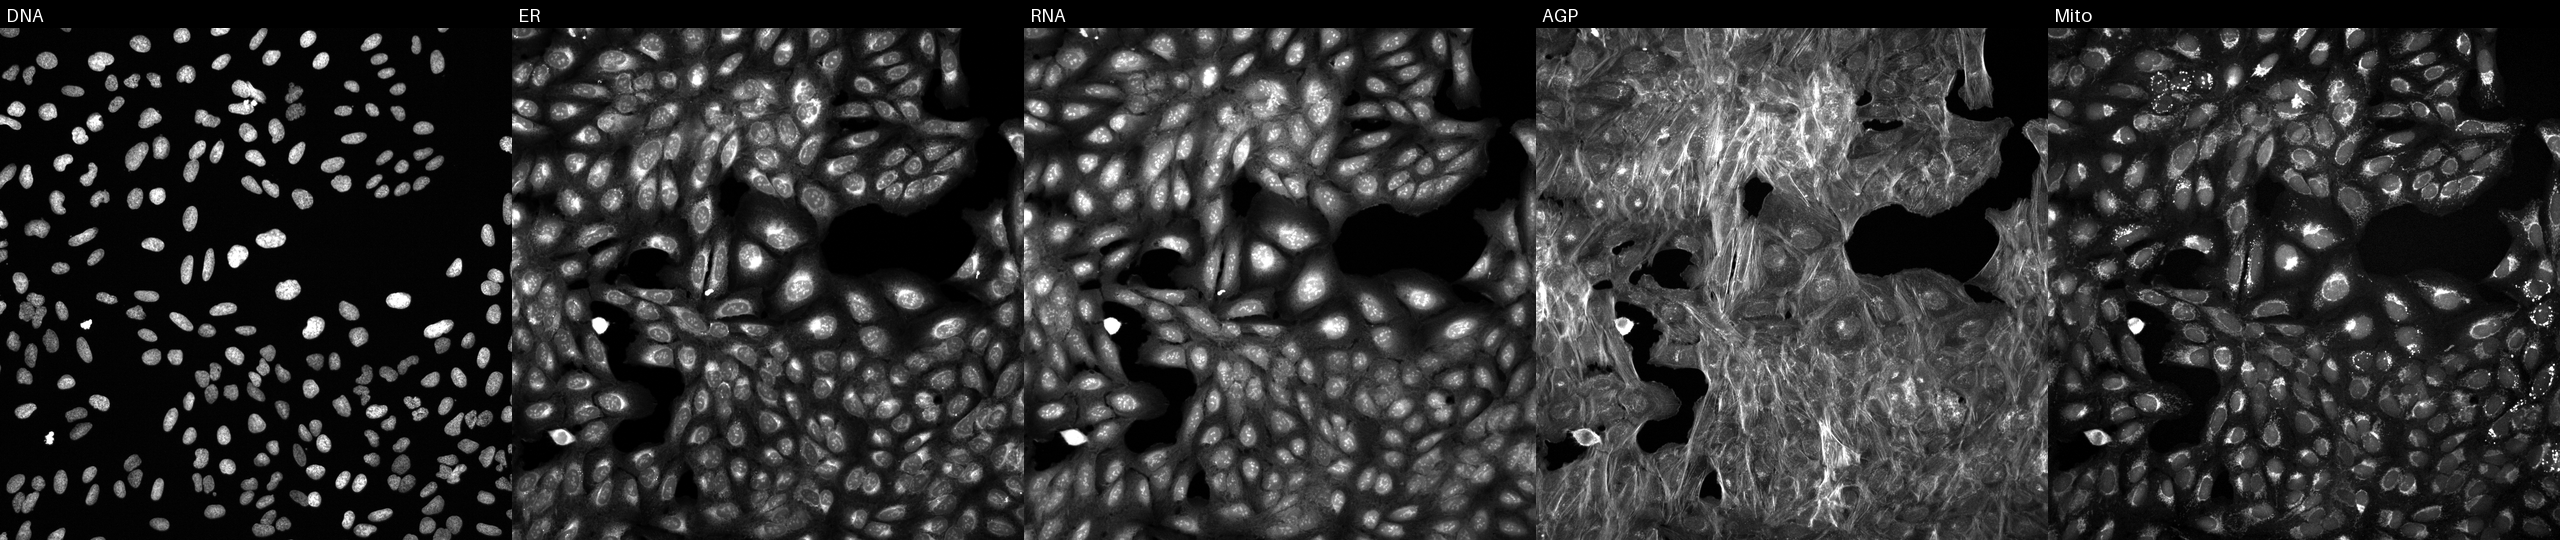
Five-channel Cell Painting image of U2OS cells exposed to a small-molecule compound (InChIKey MNLJEVJCWDJMRS-UHFFFAOYSA-N) (JUMP id JCP2022_055288). Panels show, left to right, DNA, ER, RNA, AGP, and Mito.